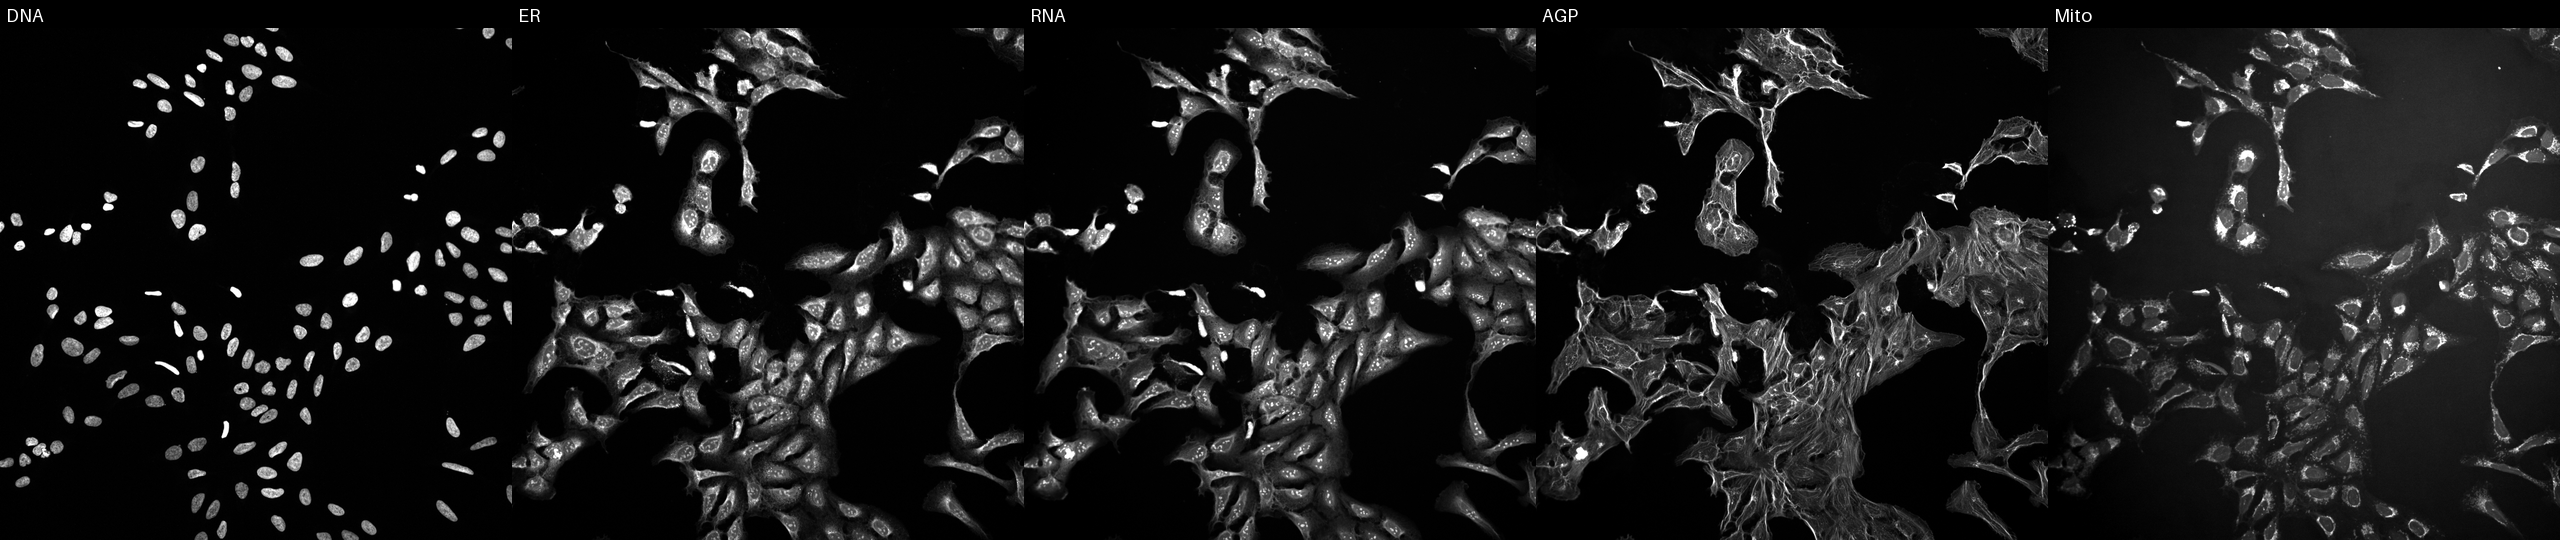
Five-channel Cell Painting image of U2OS cells treated with a small-molecule compound (InChIKey NBHPRWLFLUBAIE-UHFFFAOYSA-N) [SMILES: O=C(NCCN1CCC(n2c(=O)[nH]c3cc(Cl)ccc32)CC1)c1ccc(F)cc1] (JUMP id JCP2022_057881). Panels show, left to right, DNA, ER, RNA, AGP, and Mito.